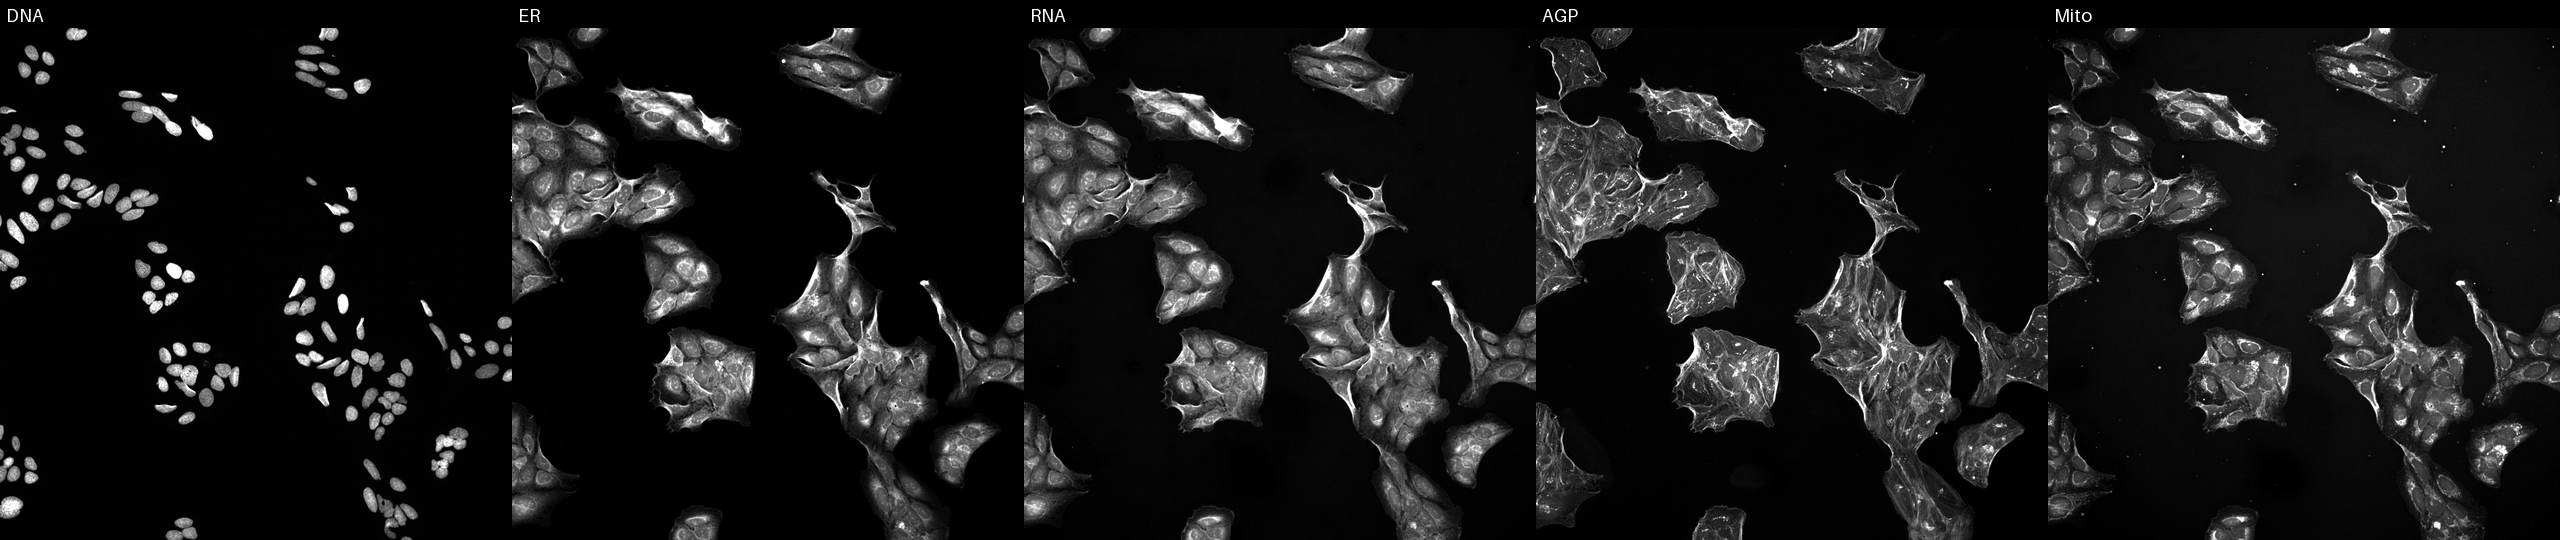
JUMP Cell Painting — TARGET2 plate. U2OS cells treated with a small-molecule compound (InChIKey ZWVZORIKUNOTCS-UHFFFAOYSA-N). Channels (left→right): Hoechst 33342, concanavalin A, SYTO 14, phalloidin and WGA, MitoTracker. Source 5, plate ACPJUM051, well B20.